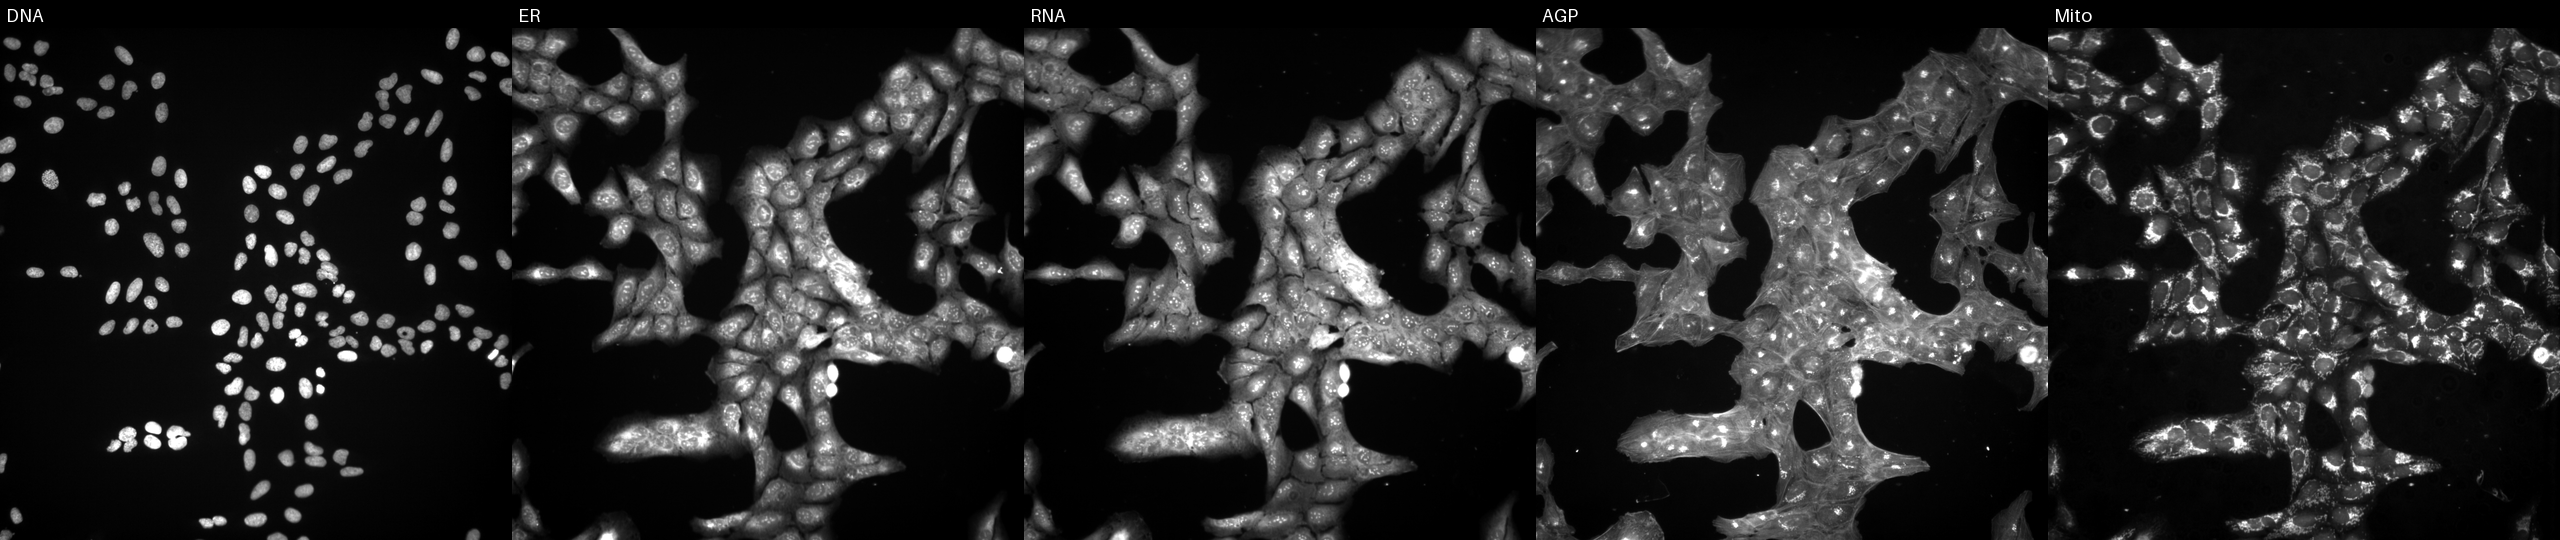
Five-channel Cell Painting image of U2OS cells perturbed with a small-molecule compound (InChIKey DXZRBHUCOHBAHP-UHFFFAOYSA-N). From left to right: DNA, ER, RNA, AGP, and Mito.